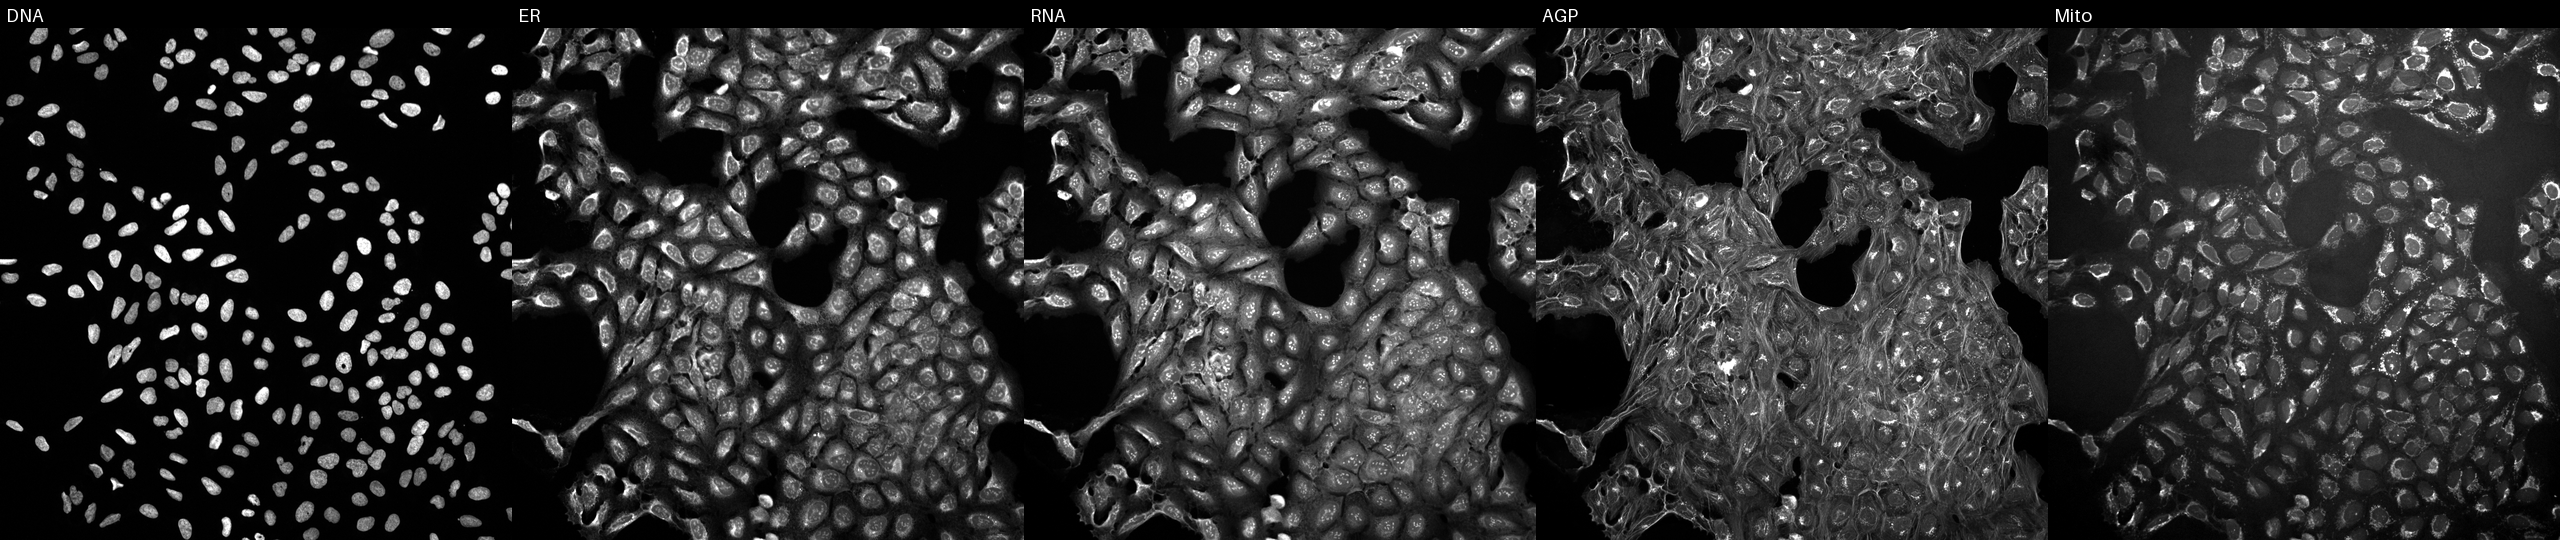
Panels show, left to right, DNA, ER, RNA, AGP, and Mito. U2OS osteosarcoma cells exposed to DMSO alone as a negative control. Cell Painting assay, JUMP-CP dataset. Source 10, plate Dest210531-152324, well C02.